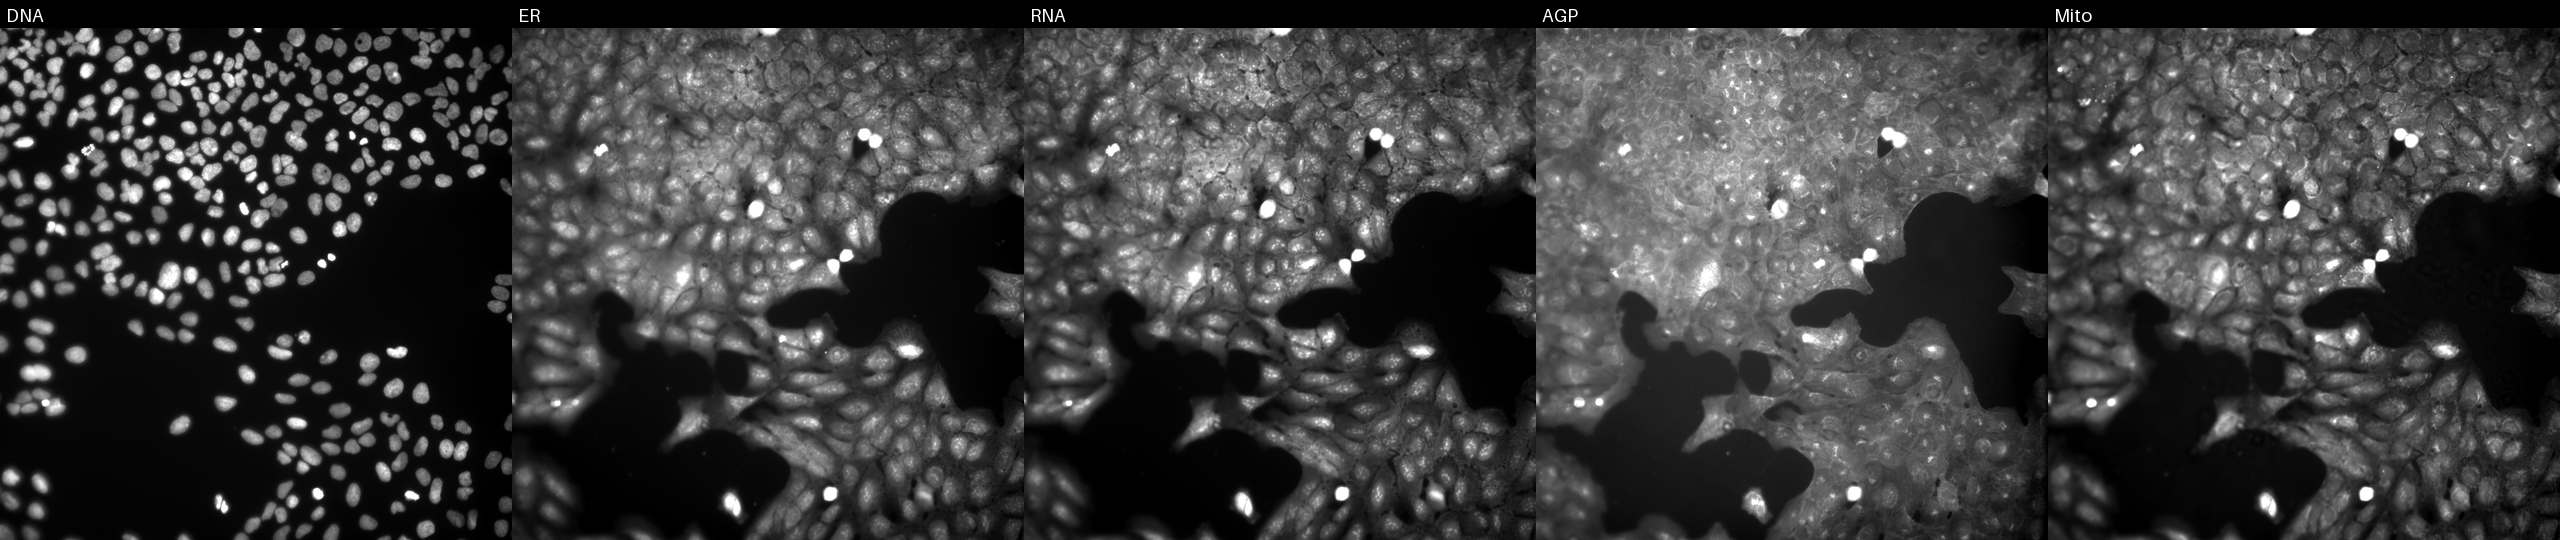
Panels show, left to right, DNA, ER, RNA, AGP, and Mito. U2OS osteosarcoma cells exposed to a small-molecule compound (InChIKey CSKHWXZLDXSYSP-UHFFFAOYSA-N) (JUMP id JCP2022_013148). Cell Painting assay, JUMP-CP dataset. Source 9, plate GR00003382, well E45.